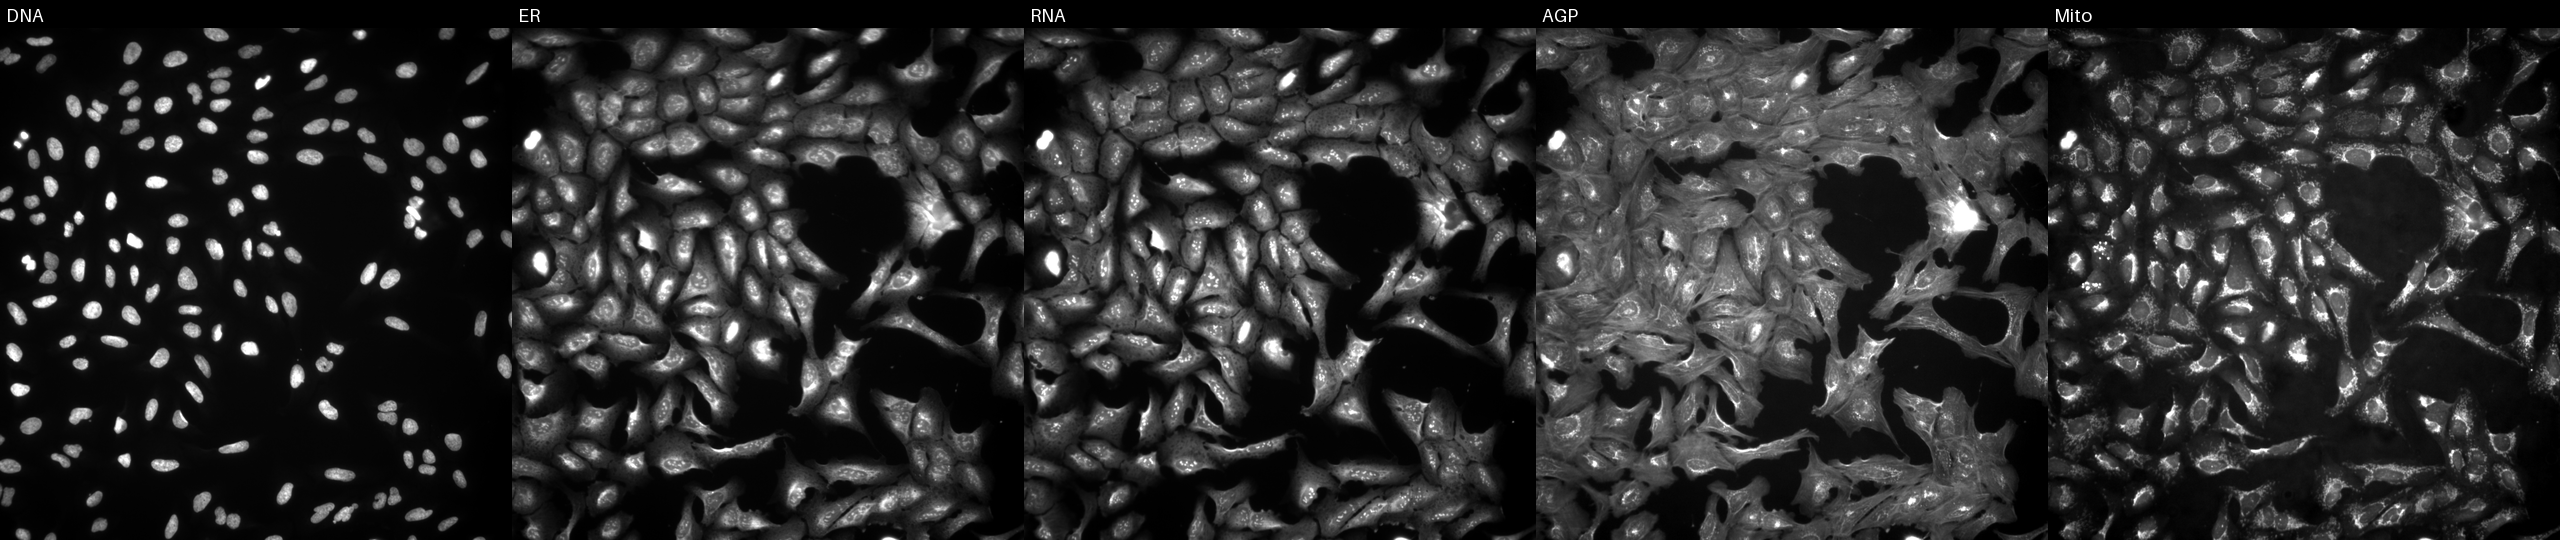
This image strip shows the five Cell Painting channels for a single field of U2OS cells with PRAF2 overexpressed (ORF) (JUMP id JCP2022_902485). Panels show, left to right, Hoechst 33342, concanavalin A, SYTO 14, phalloidin and WGA, MitoTracker.